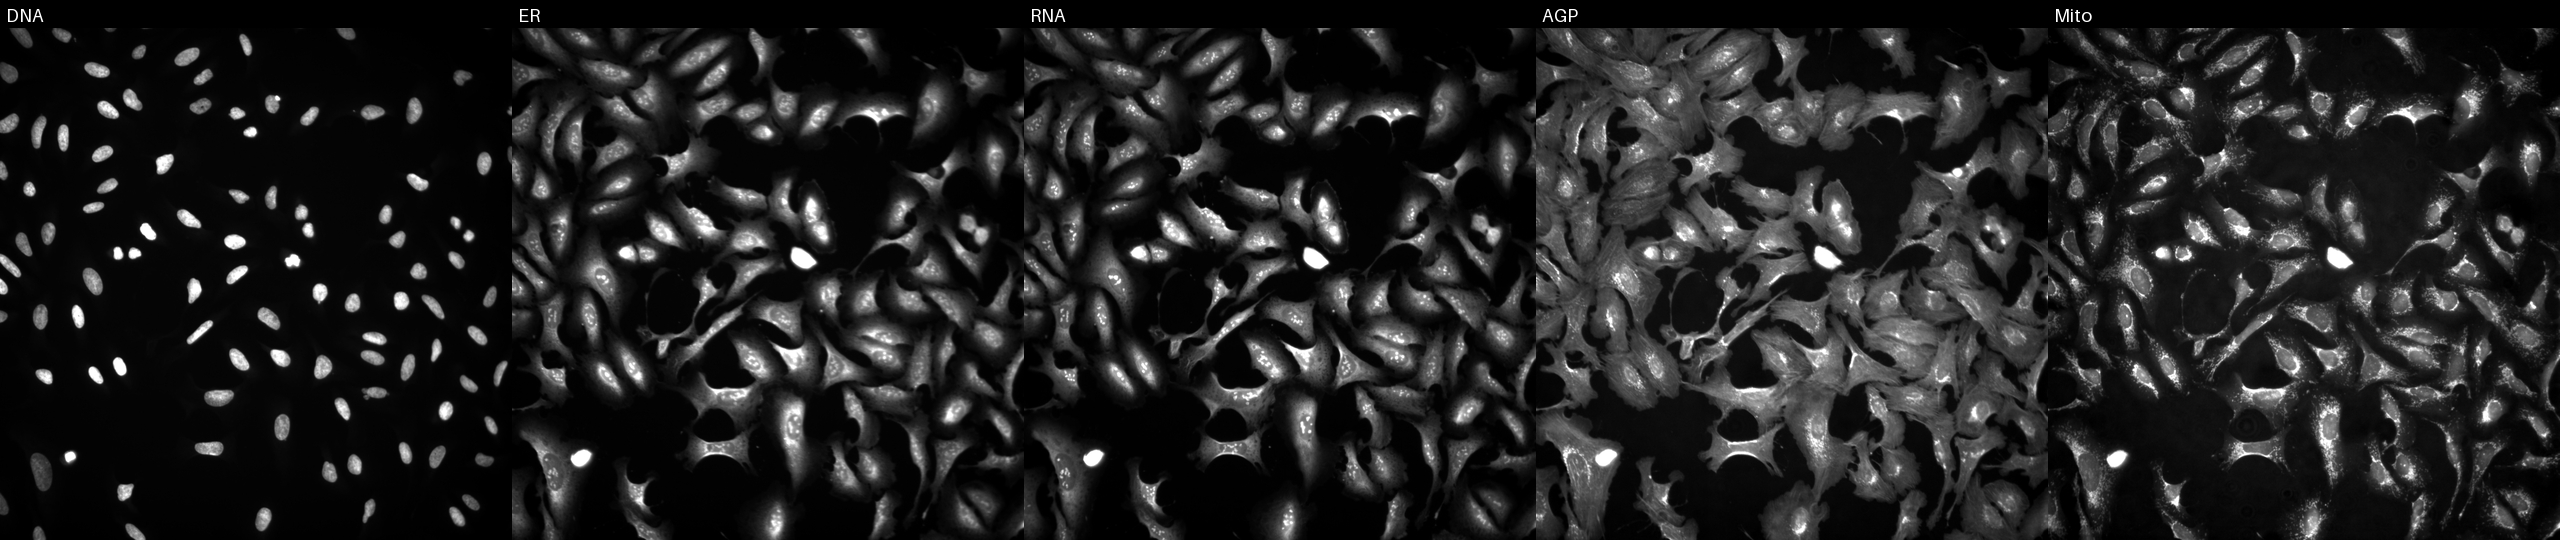
JUMP Cell Painting — ORF plate. U2OS cells overexpressing TLK2 via ORF transduction (JUMP id JCP2022_910794). Panels show, left to right, DNA, ER, RNA, AGP, and Mito.